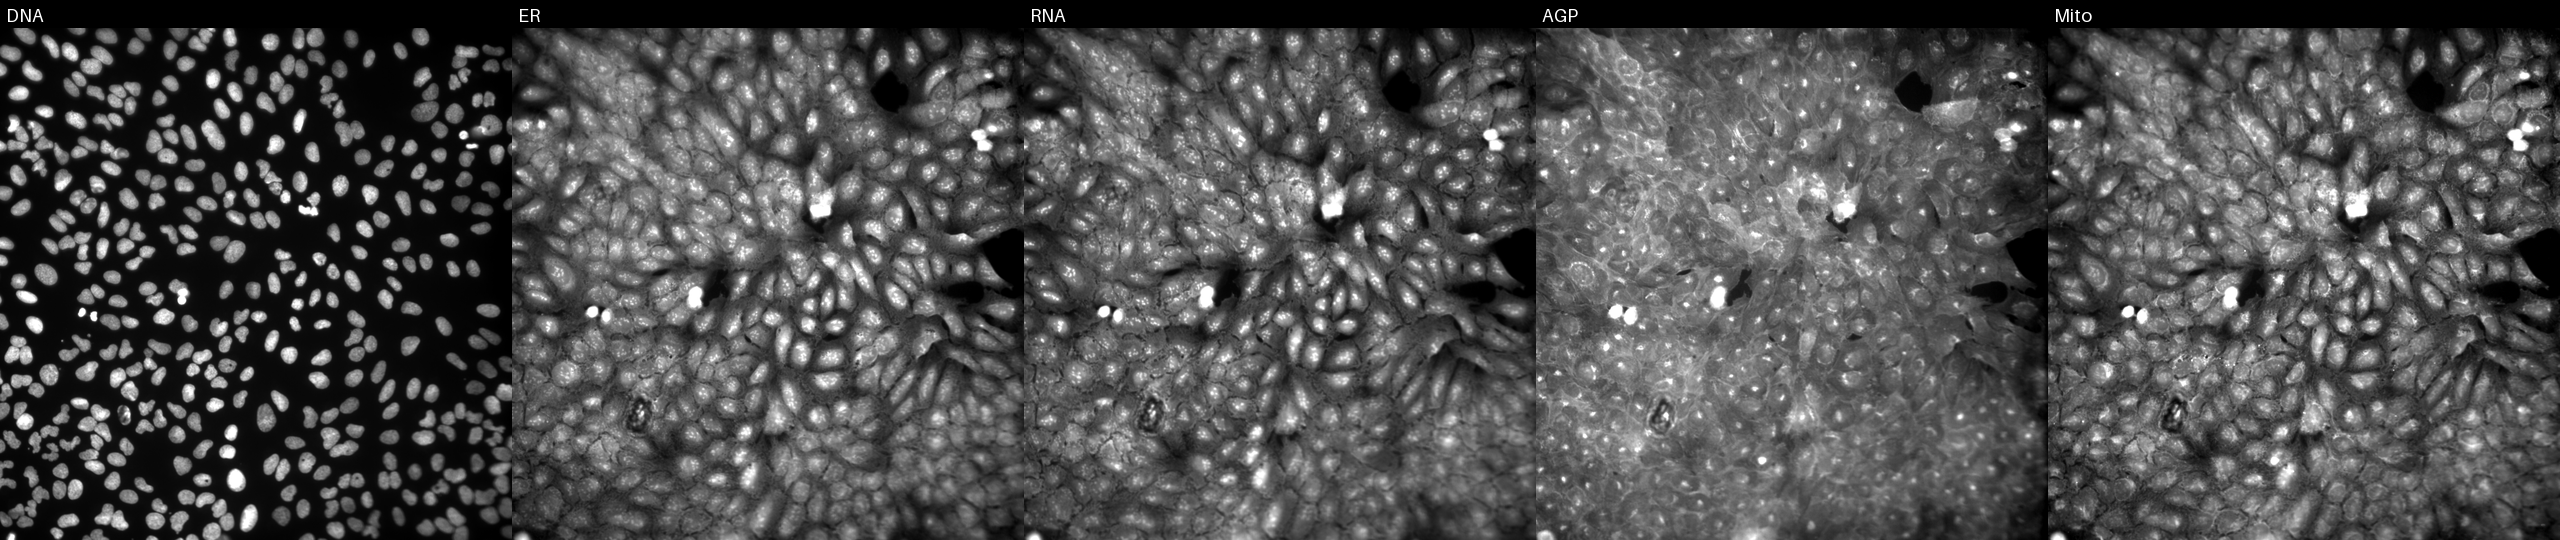
Five-channel Cell Painting image of U2OS cells exposed to a small-molecule compound. Panels show, left to right, DNA (nuclei); ER (endoplasmic reticulum); RNA (nucleoli and cytoplasmic RNA); AGP (actin cytoskeleton, Golgi, and plasma membrane); Mito (mitochondria).